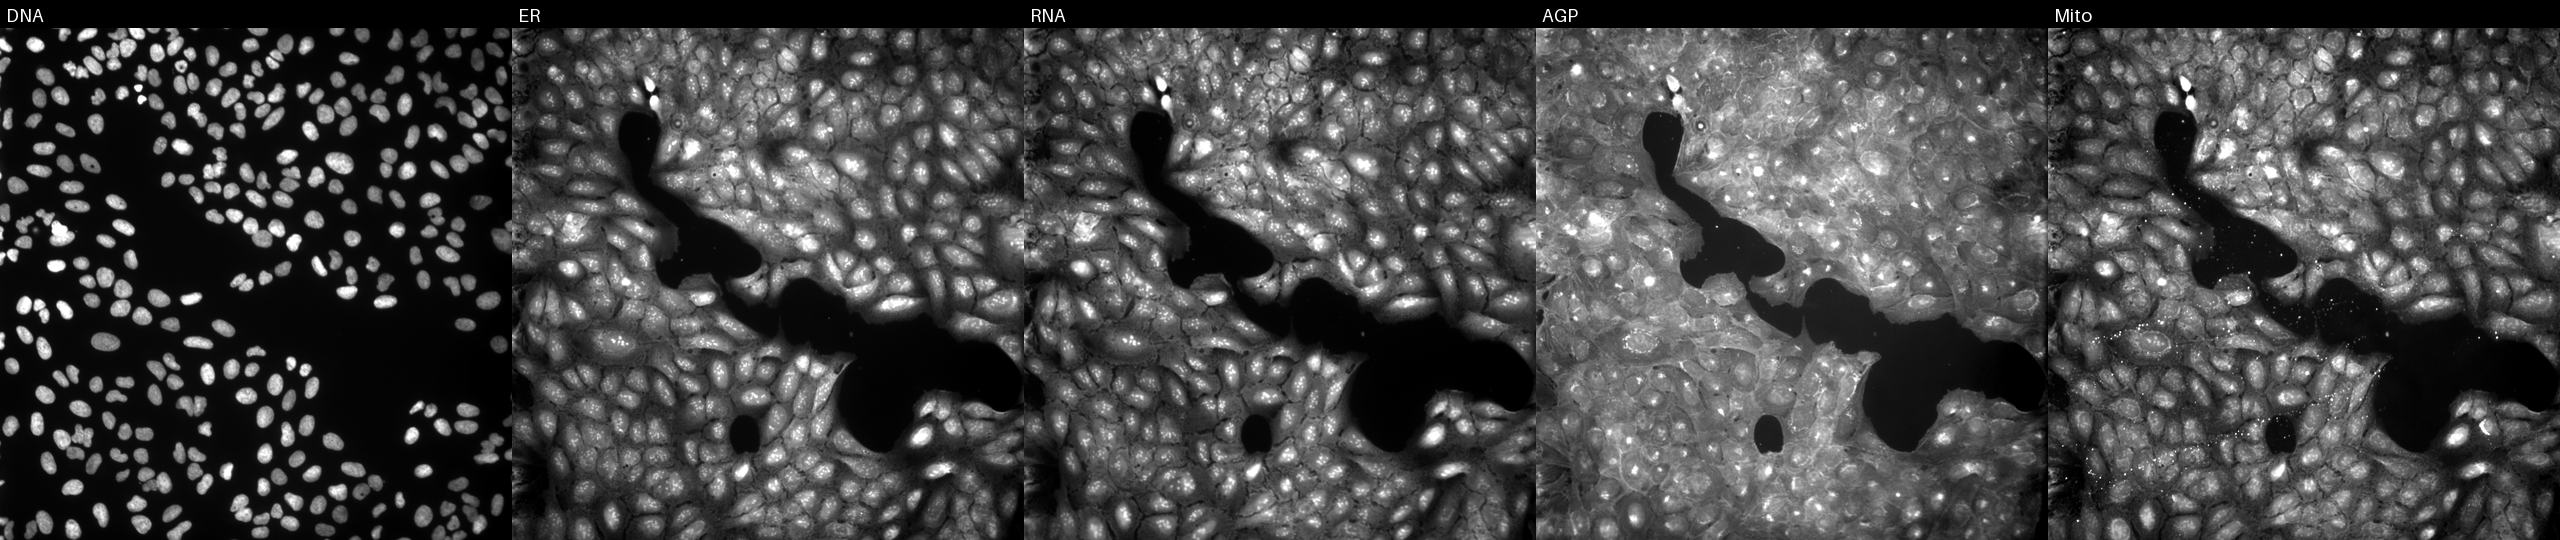
This image strip shows the five Cell Painting channels for a single field of U2OS cells exposed to a small-molecule compound (InChIKey ODYFMVPOLQSSRU-UHFFFAOYSA-N) (JUMP id JCP2022_063201). The five panels, left to right, show Hoechst 33342, concanavalin A, SYTO 14, phalloidin and WGA, MitoTracker. Source 9, plate GR00003382, well H27.